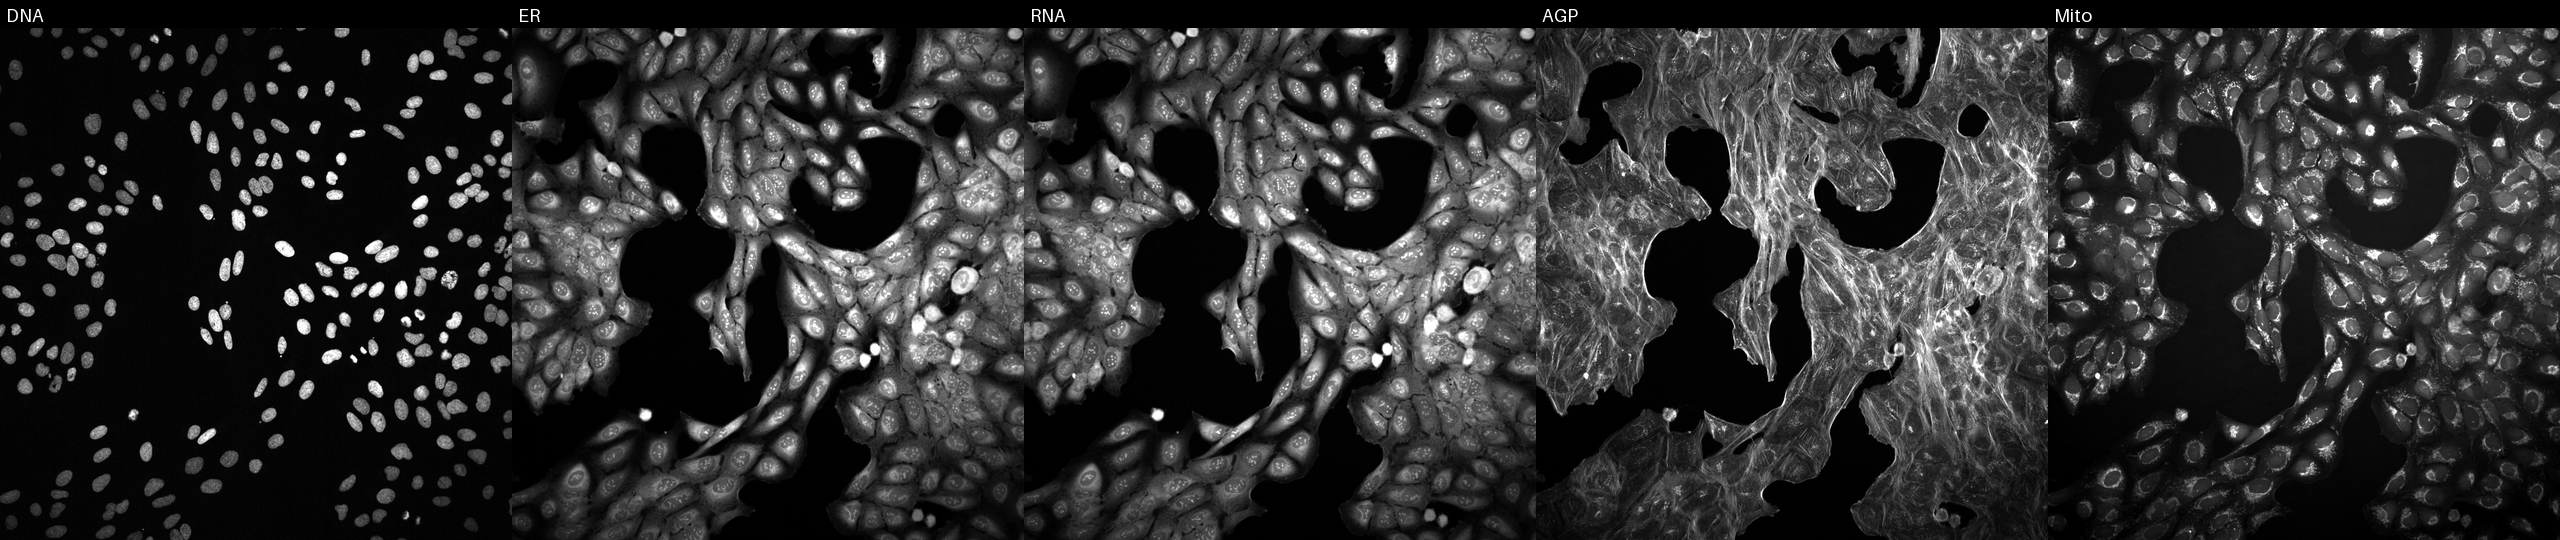
High-content fluorescence microscopy (Cell Painting). Cell line: U2OS. Perturbation: perturbed with a small-molecule compound (JUMP id JCP2022_042354). Panels show, left to right, Hoechst 33342, concanavalin A, SYTO 14, phalloidin and WGA, MitoTracker.